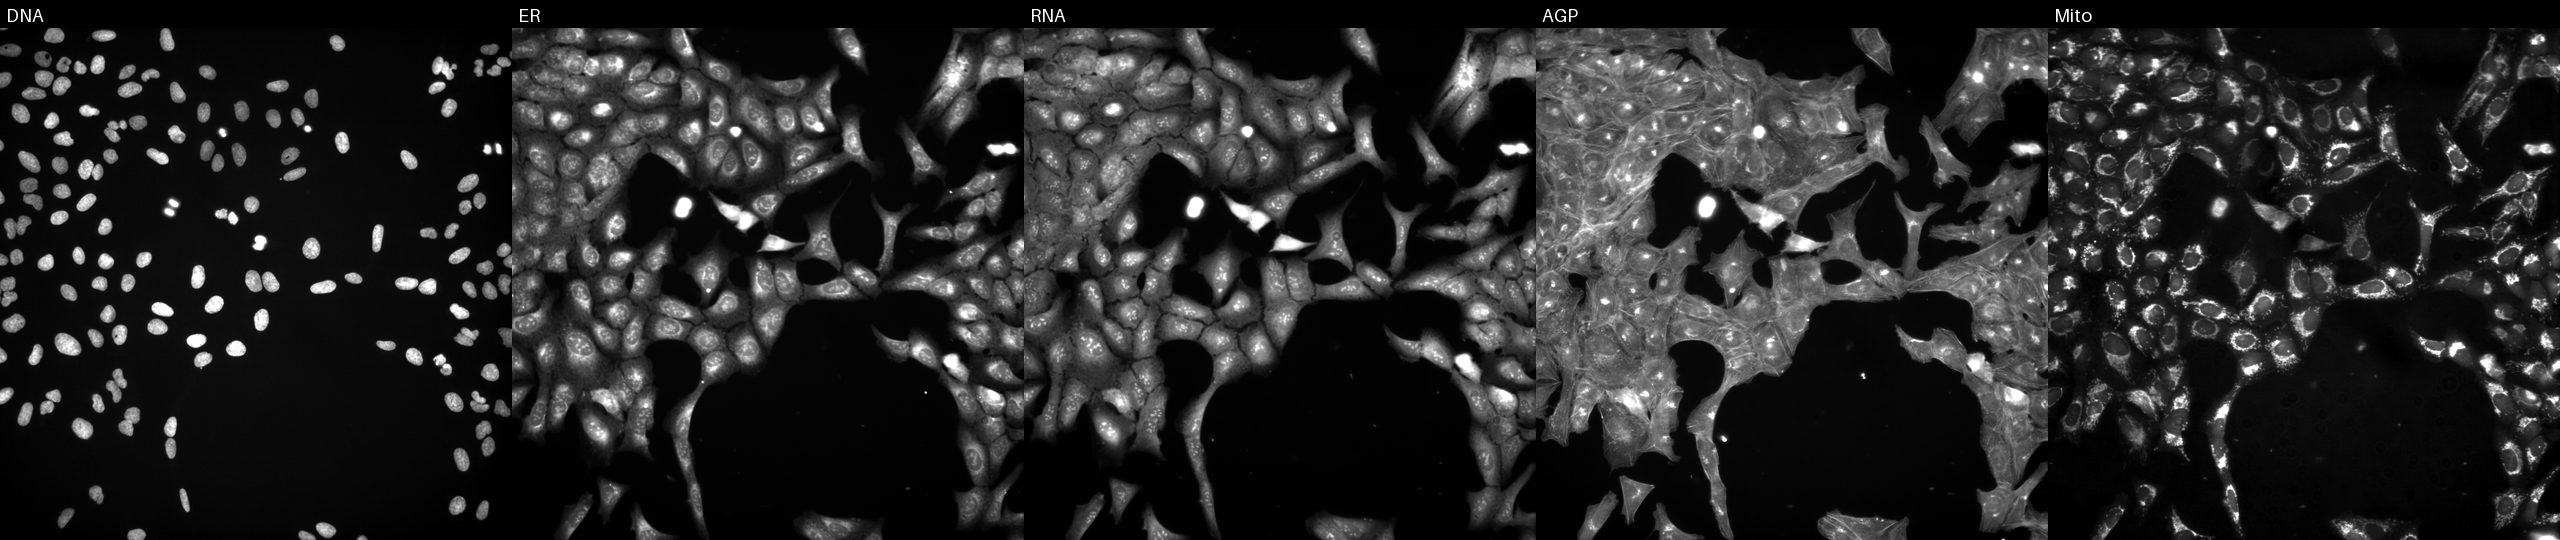
This image strip shows the five Cell Painting channels for a single field of U2OS cells exposed to DMSO alone as a negative control (JUMP id JCP2022_033924). The five panels, left to right, show DNA (nuclei); ER (endoplasmic reticulum); RNA (nucleoli and cytoplasmic RNA); AGP (actin cytoskeleton, Golgi, and plasma membrane); Mito (mitochondria). Source 3, plate JCPQC053, well H18.